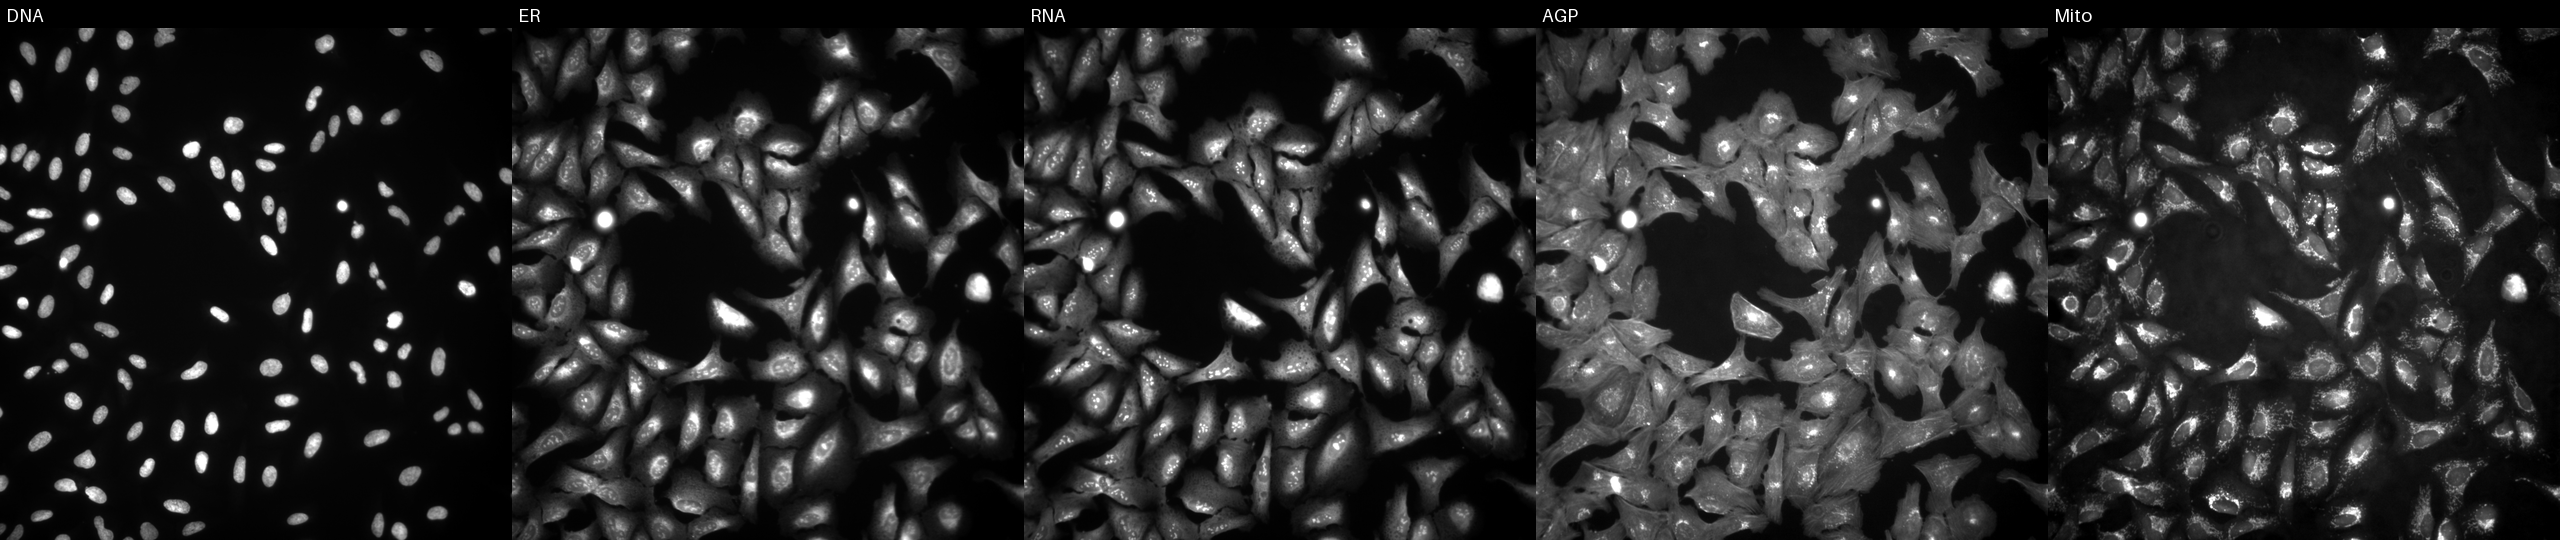
Channels (left→right): Hoechst 33342, concanavalin A, SYTO 14, phalloidin and WGA, MitoTracker. U2OS osteosarcoma cells transduced with an ORF construct for XAGE2. Cell Painting assay, JUMP-CP dataset. Source 4, plate BR00123509, well L22.